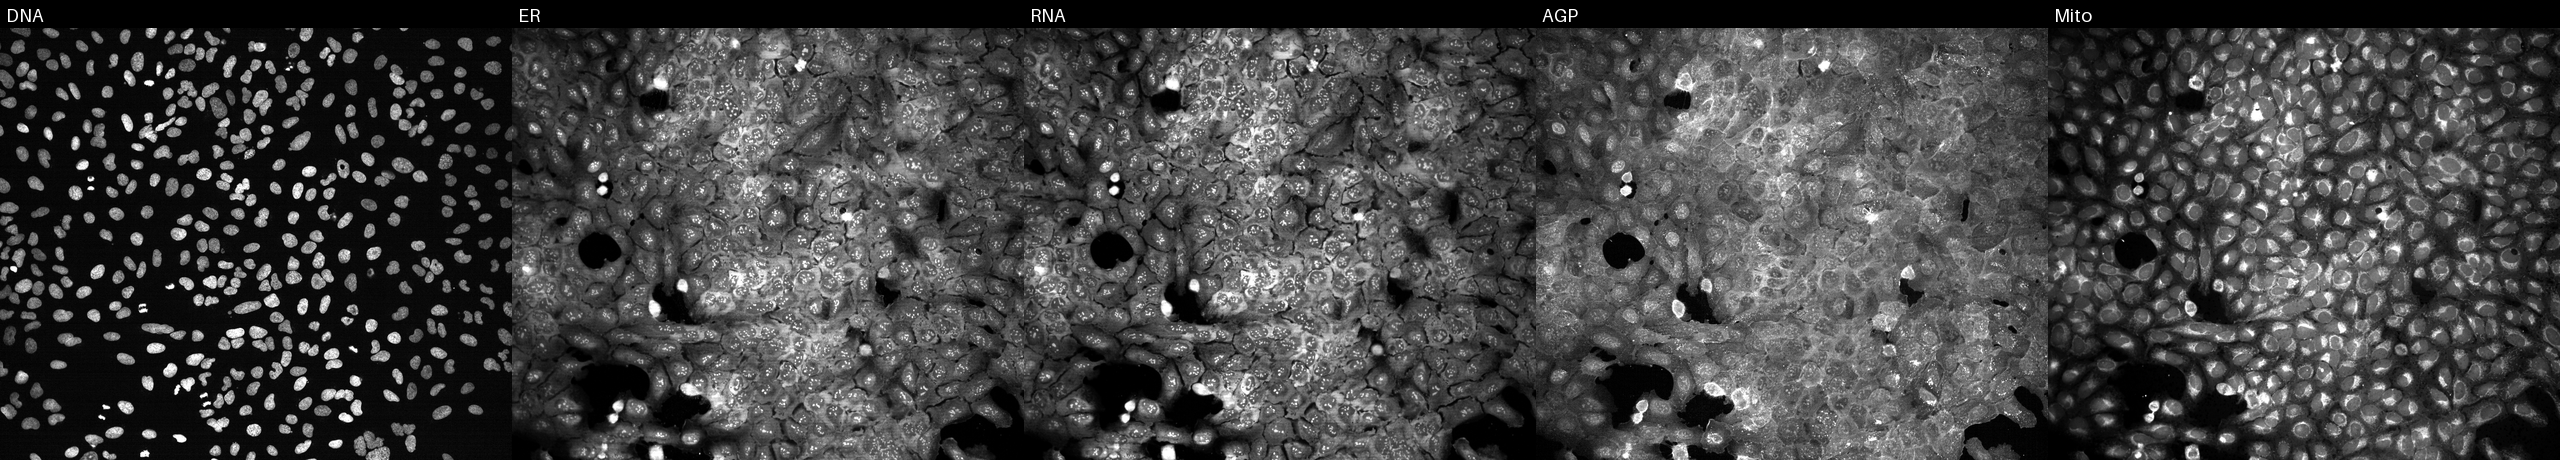
Five-channel Cell Painting image of U2OS cells following CRISPR knockout of PEMT (JUMP id JCP2022_805045). Panels show, left to right, DNA (nuclei); ER (endoplasmic reticulum); RNA (nucleoli and cytoplasmic RNA); AGP (actin cytoskeleton, Golgi, and plasma membrane); Mito (mitochondria). Source 13, plate CP-CC9-R5-01, well E22.